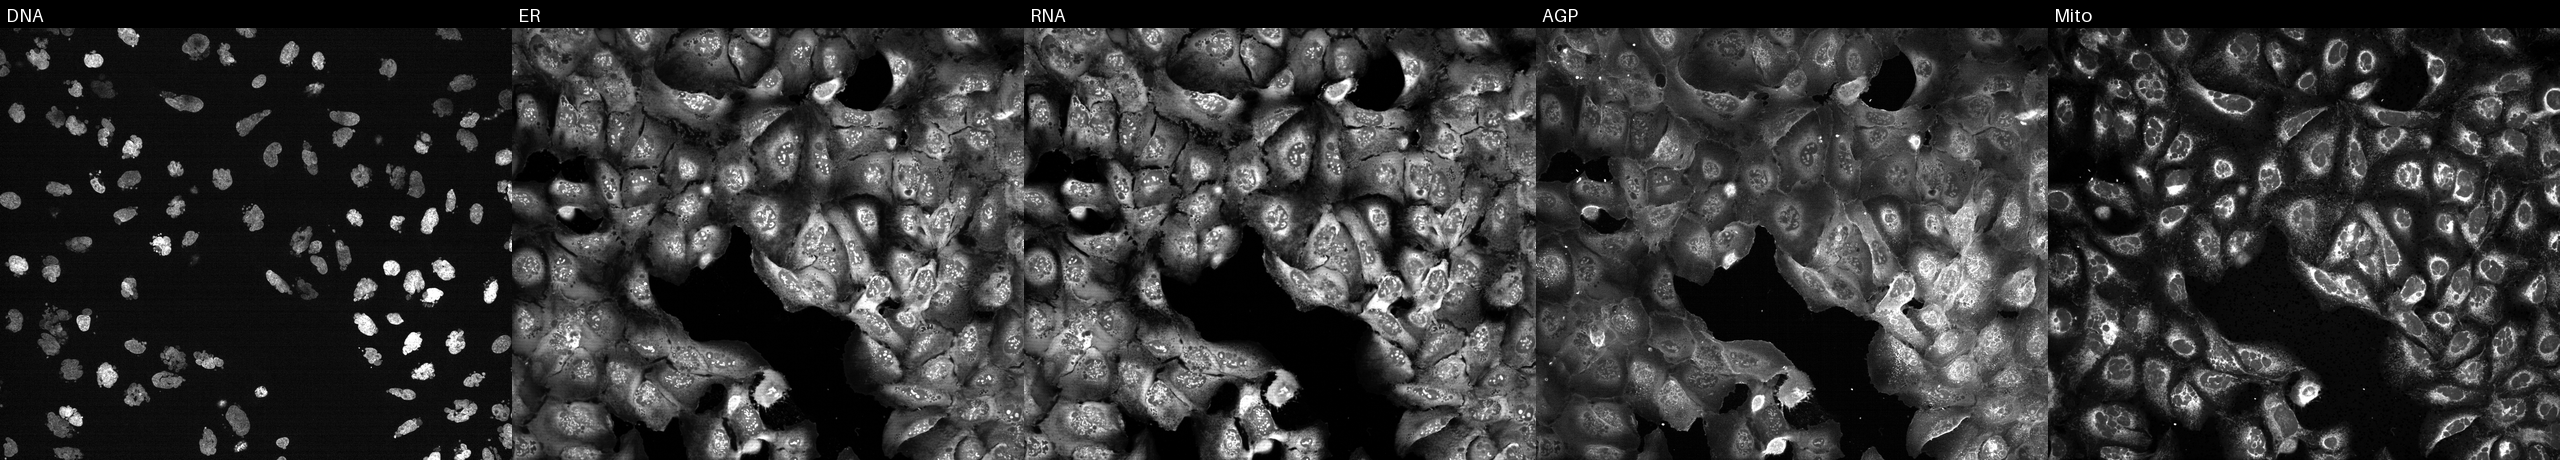
Five-channel Cell Painting image of U2OS cells exposed to the positive-control compound AMG900. The five panels, left to right, show DNA, ER, RNA, AGP, and Mito.